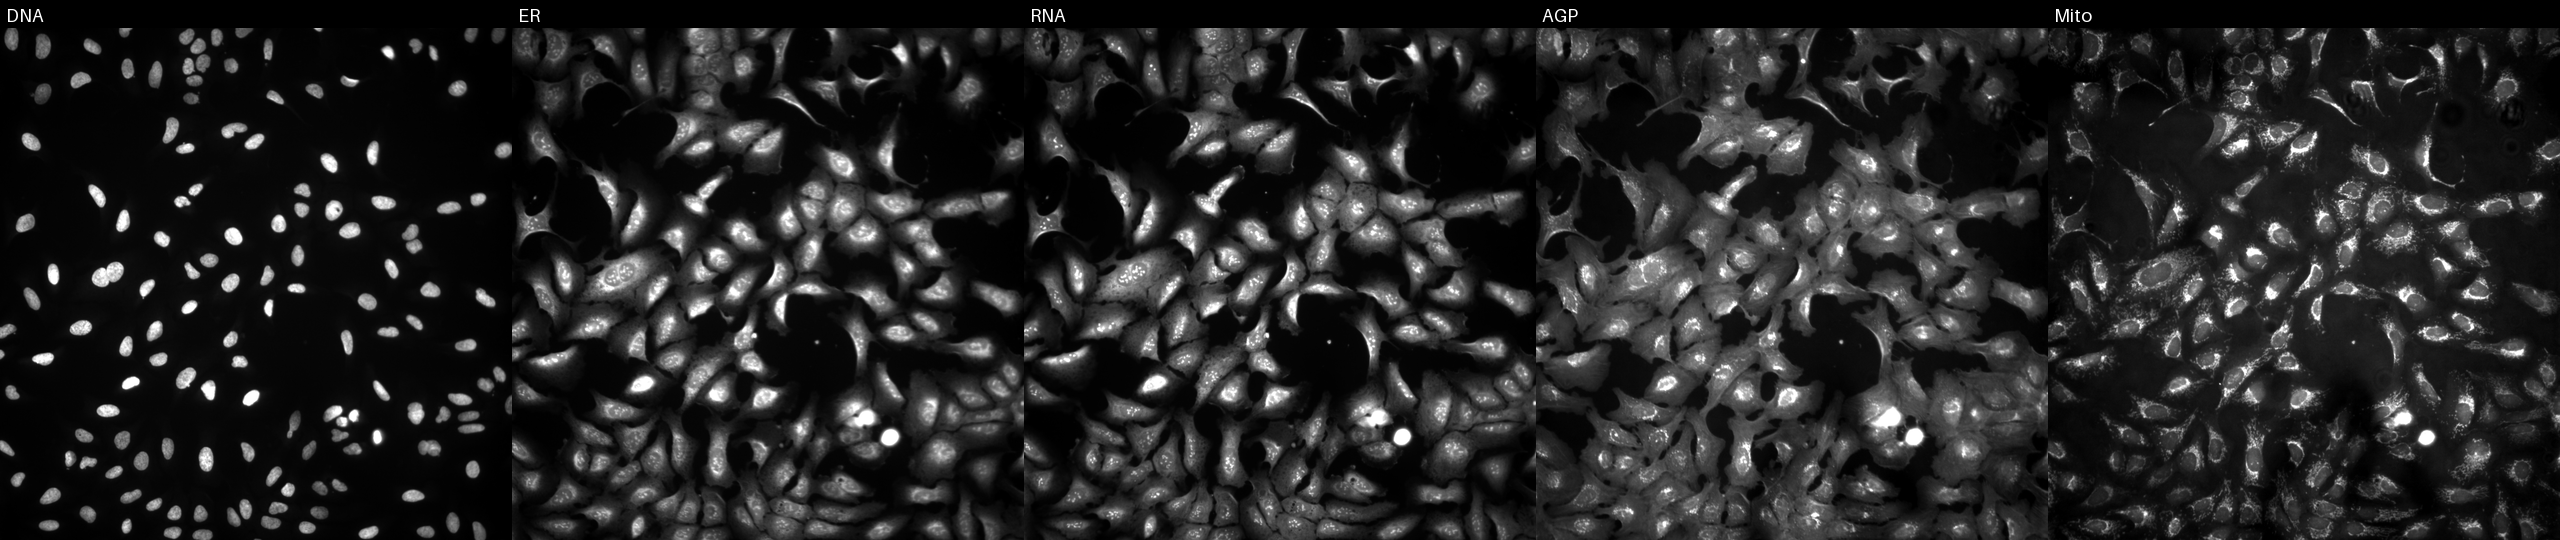
JUMP Cell Painting — ORF plate. U2OS cells with JUNB overexpressed (ORF). Panels show, left to right, Hoechst 33342, concanavalin A, SYTO 14, phalloidin and WGA, MitoTracker.